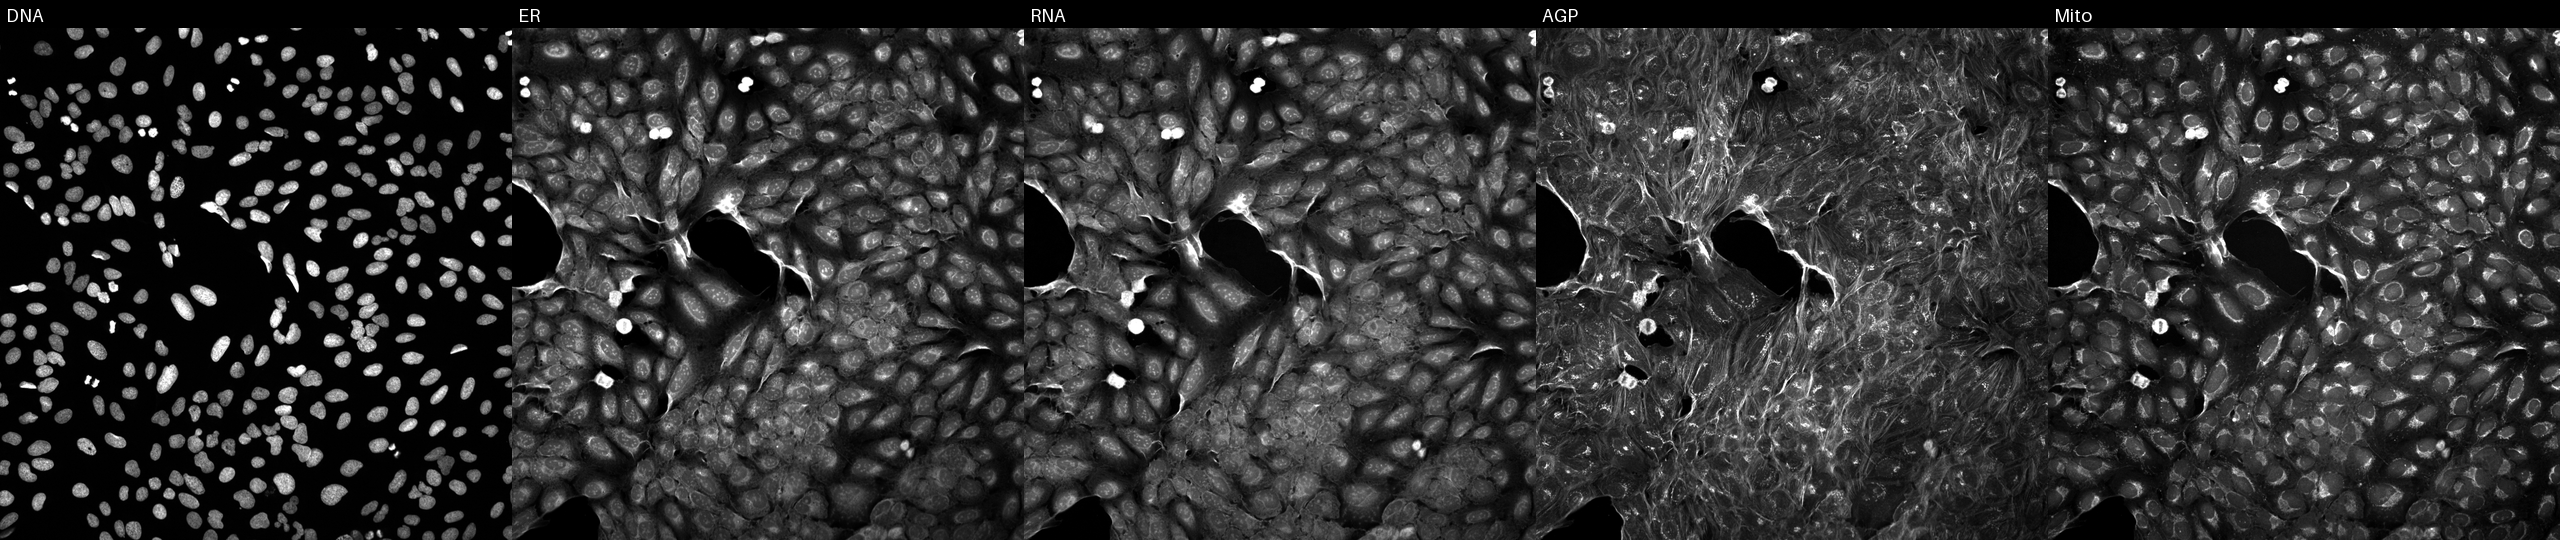
JUMP Cell Painting — TARGET2 plate. U2OS cells exposed to a small-molecule compound (InChIKey KJWGEXJCWCYEMI-UHFFFAOYSA-N) [SMILES: COC(=O)C1=C(C#N)N=C(C)C(C(=O)OC(C)C)C1c1cccc([N+](=O)[O-])c1] (JUMP id JCP2022_045105). From left to right: DNA, ER, RNA, AGP, and Mito.